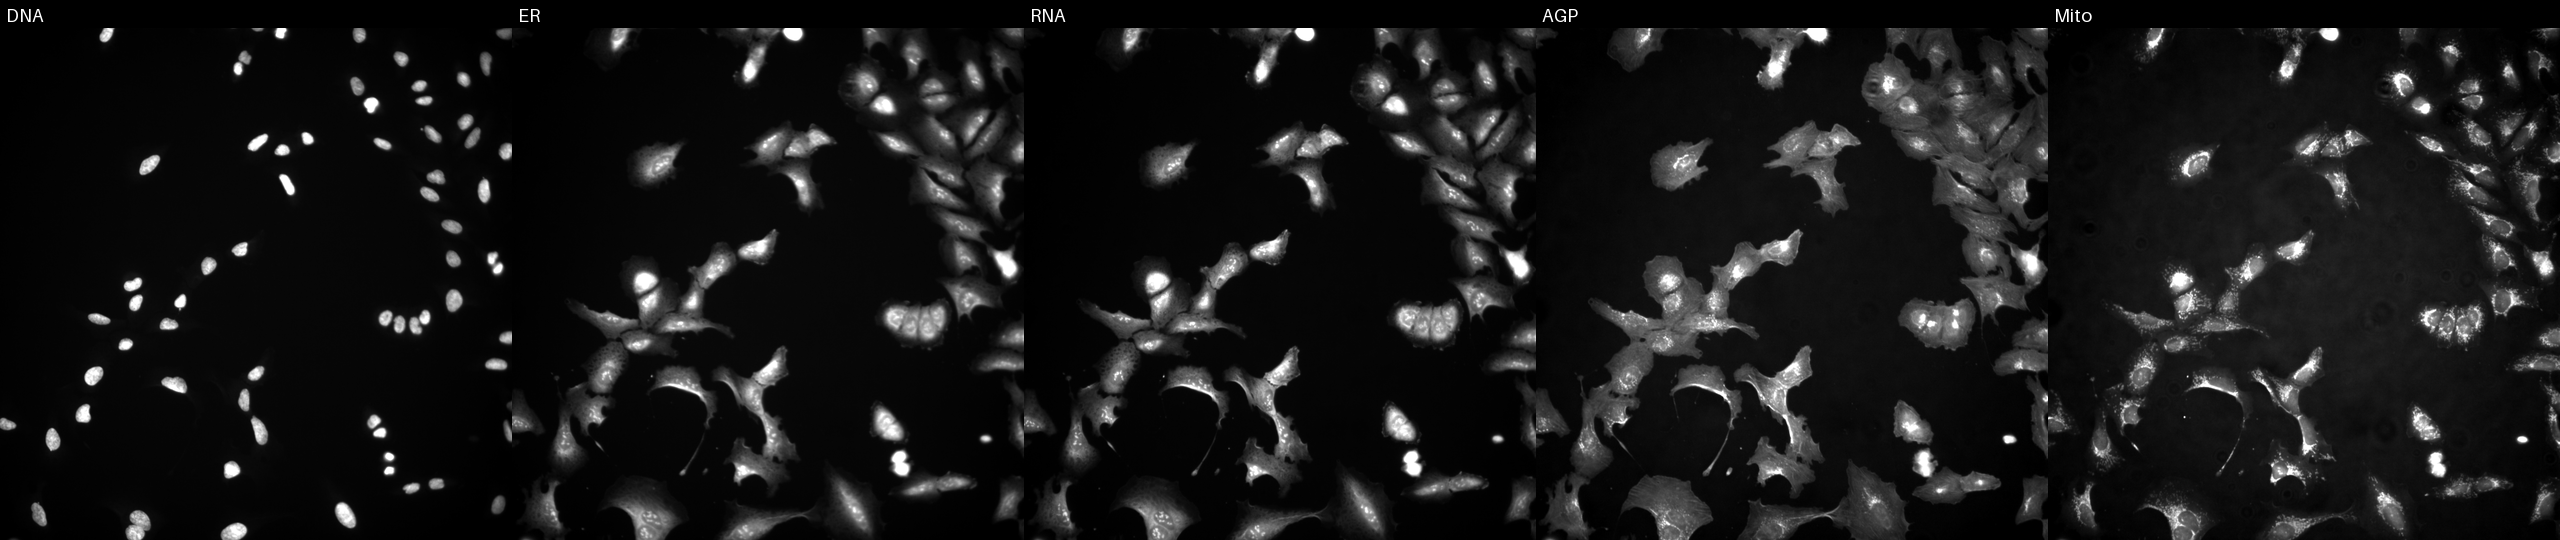
Five-channel Cell Painting image of U2OS cells transduced with an ORF construct for ZNF558 (JUMP id JCP2022_904688). Channels (left→right): DNA (nuclei); ER (endoplasmic reticulum); RNA (nucleoli and cytoplasmic RNA); AGP (actin cytoskeleton, Golgi, and plasma membrane); Mito (mitochondria). Source 4, plate BR00117035, well N21.